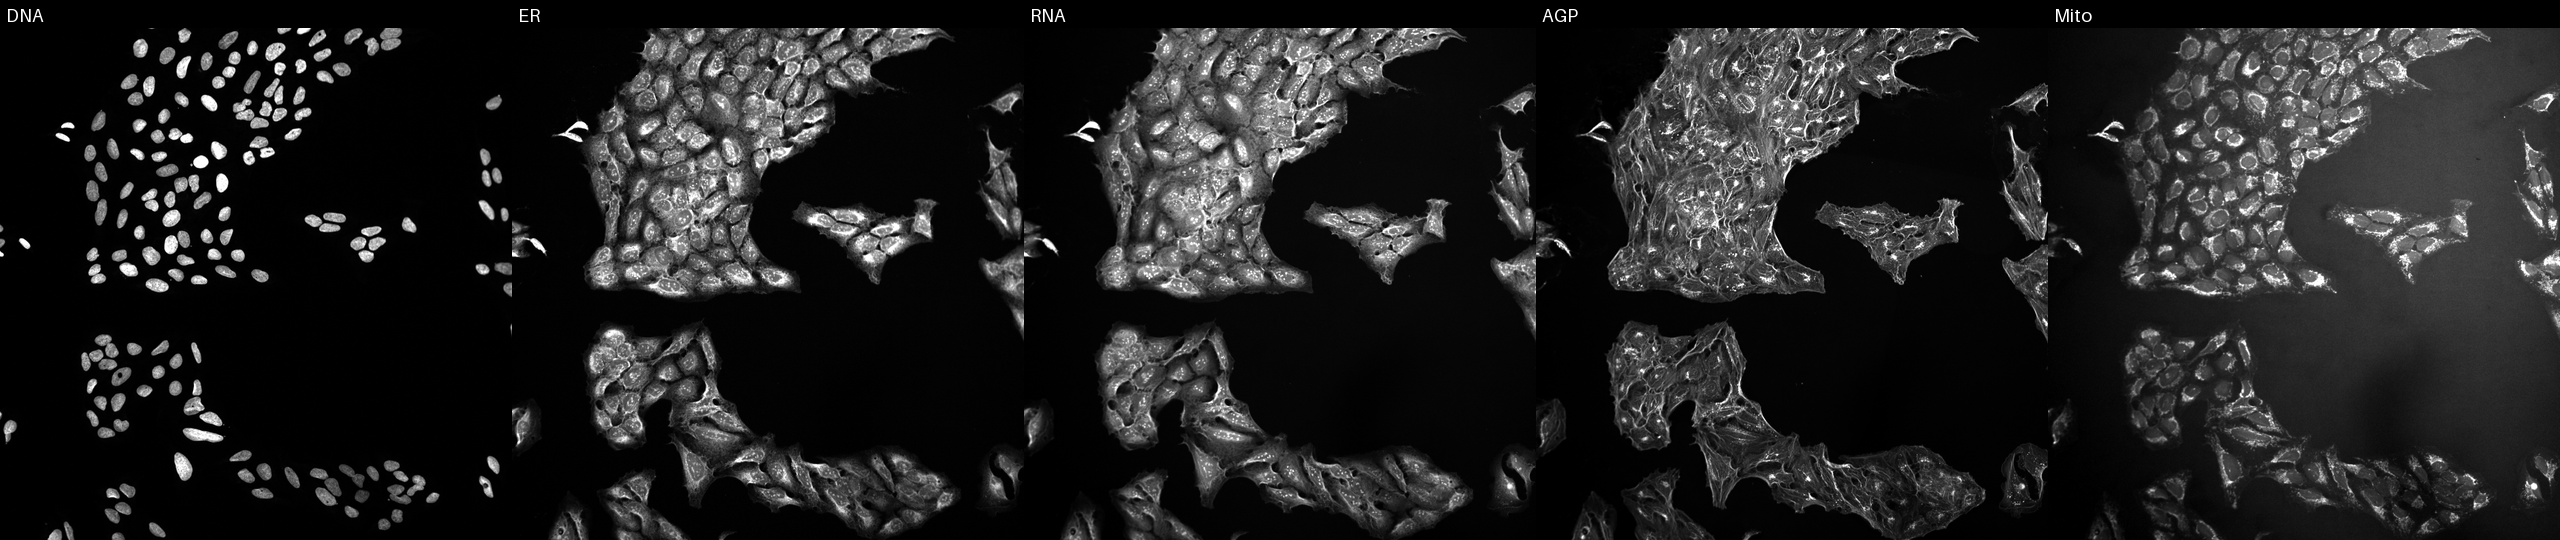
U2OS cells, Cell Painting assay, treated with a small-molecule compound (InChIKey IDUKFJMLLPLCKW-UHFFFAOYSA-N) [SMILES: Cc1ccc(C(=O)NCC2CC3CCN2CC3c2cc(-c3cccs3)nc(C)n2)cc1]. Channels (left→right): DNA, ER, RNA, AGP, and Mito. Each panel is percentile-stretched 16-bit fluorescence.